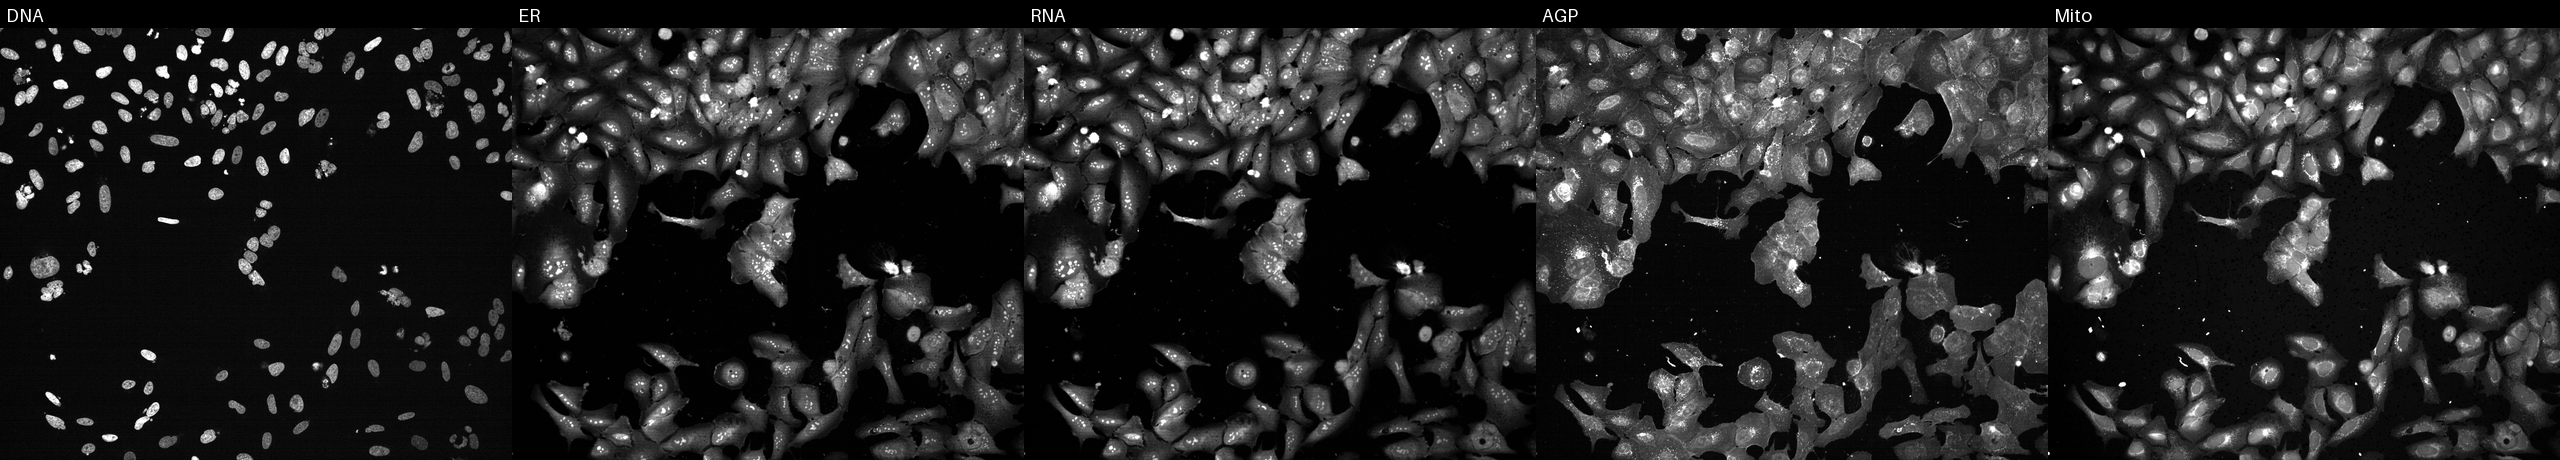
Five-channel Cell Painting image of U2OS cells following CRISPR knockout of MEPCE. Panels show, left to right, DNA (nuclei); ER (endoplasmic reticulum); RNA (nucleoli and cytoplasmic RNA); AGP (actin cytoskeleton, Golgi, and plasma membrane); Mito (mitochondria). Source 13, plate CP-CC9-R1-01, well C19.